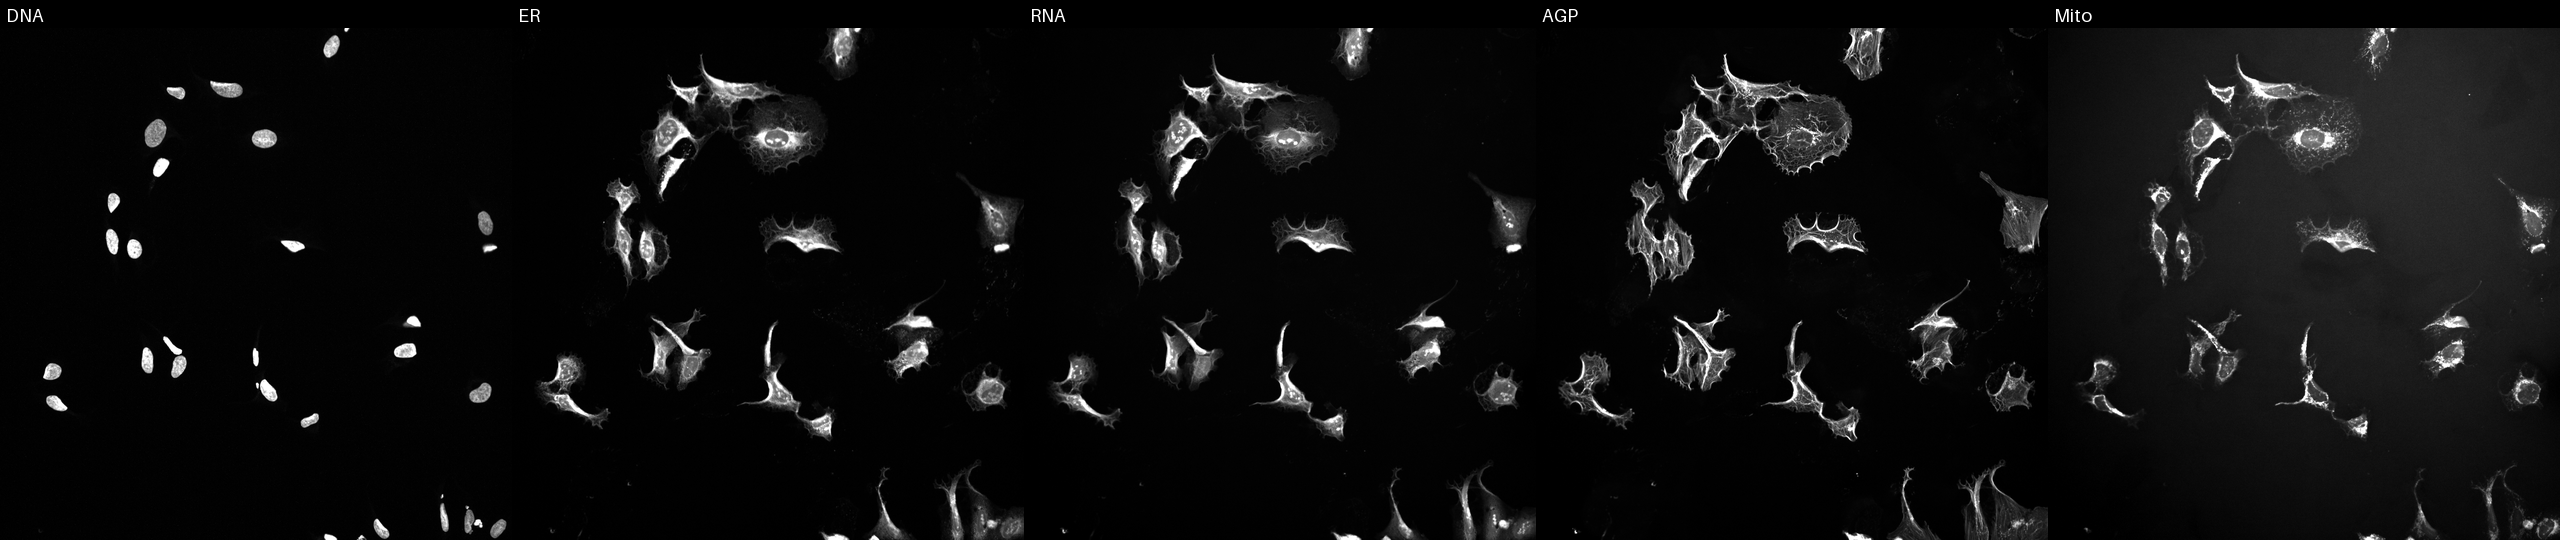
This image strip shows the five Cell Painting channels for a single field of U2OS cells exposed to a small-molecule compound. Panels show, left to right, DNA, ER, RNA, AGP, and Mito.